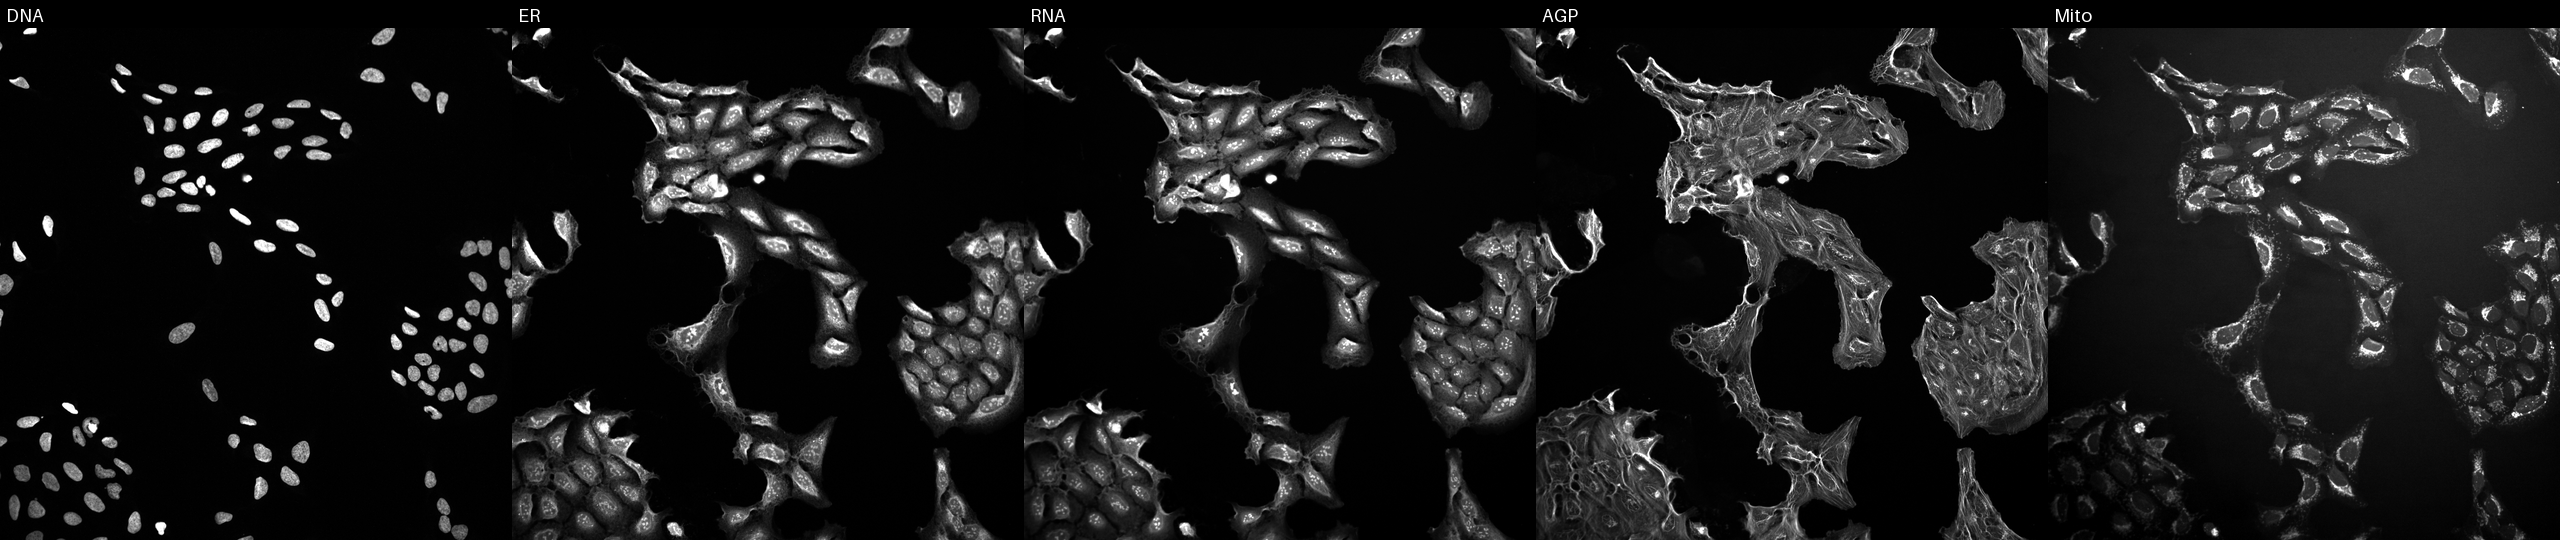
JUMP Cell Painting — TARGET2 plate. U2OS cells exposed to DMSO alone as a negative control (JUMP id JCP2022_033924). From left to right: DNA, ER, RNA, AGP, and Mito.